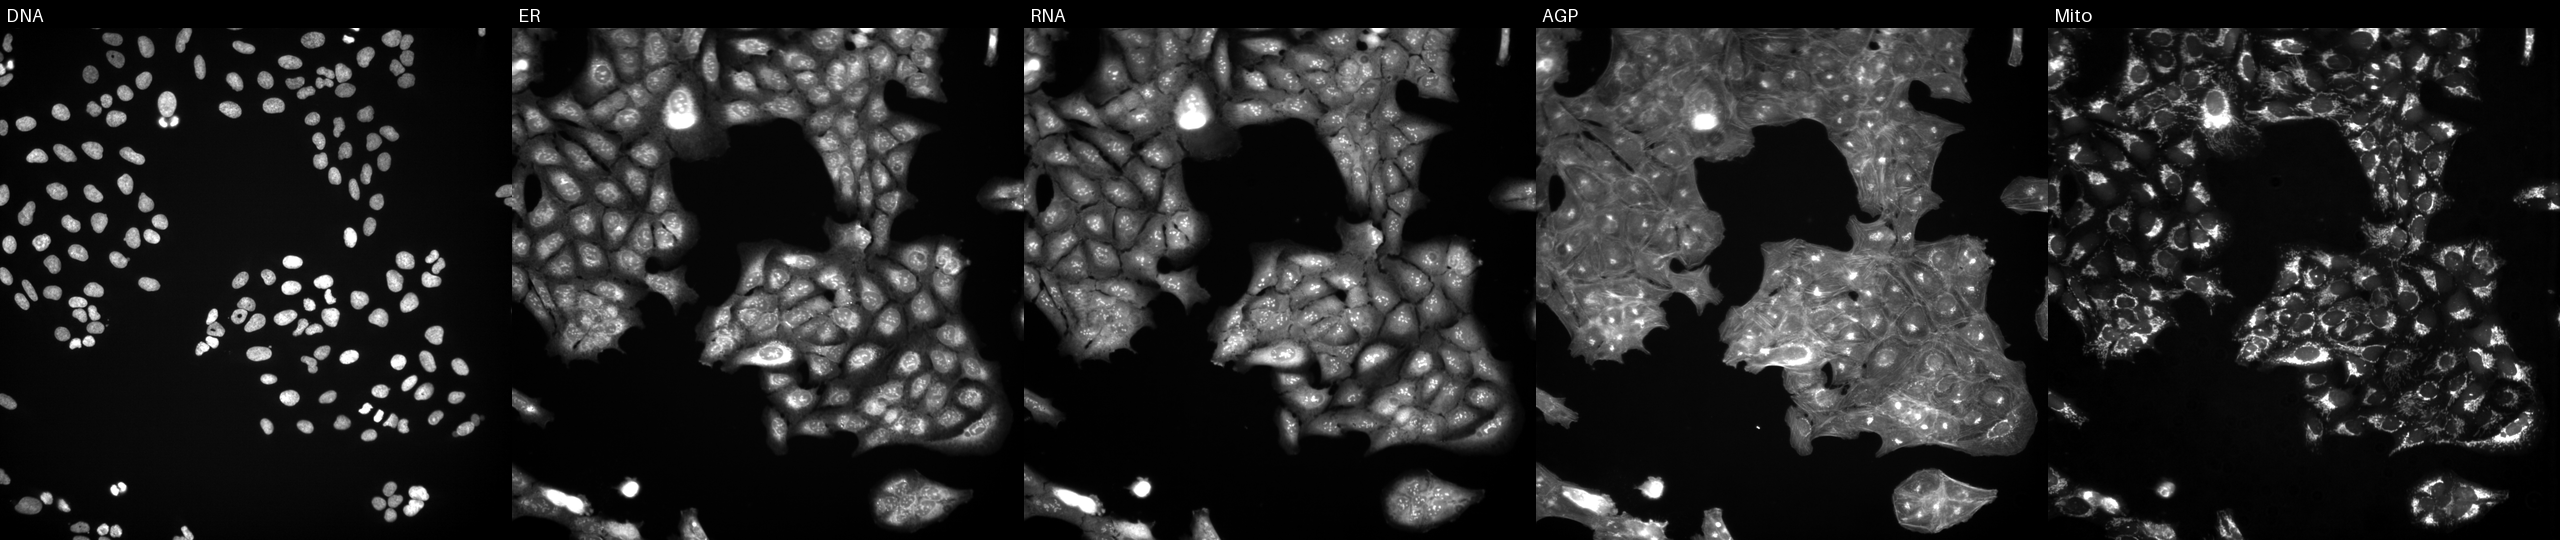
JUMP Cell Painting — TARGET2 plate. U2OS cells treated with a small-molecule compound (InChIKey QXKHYNVANLEOEG-UHFFFAOYSA-N). Panels show, left to right, DNA, ER, RNA, AGP, and Mito.